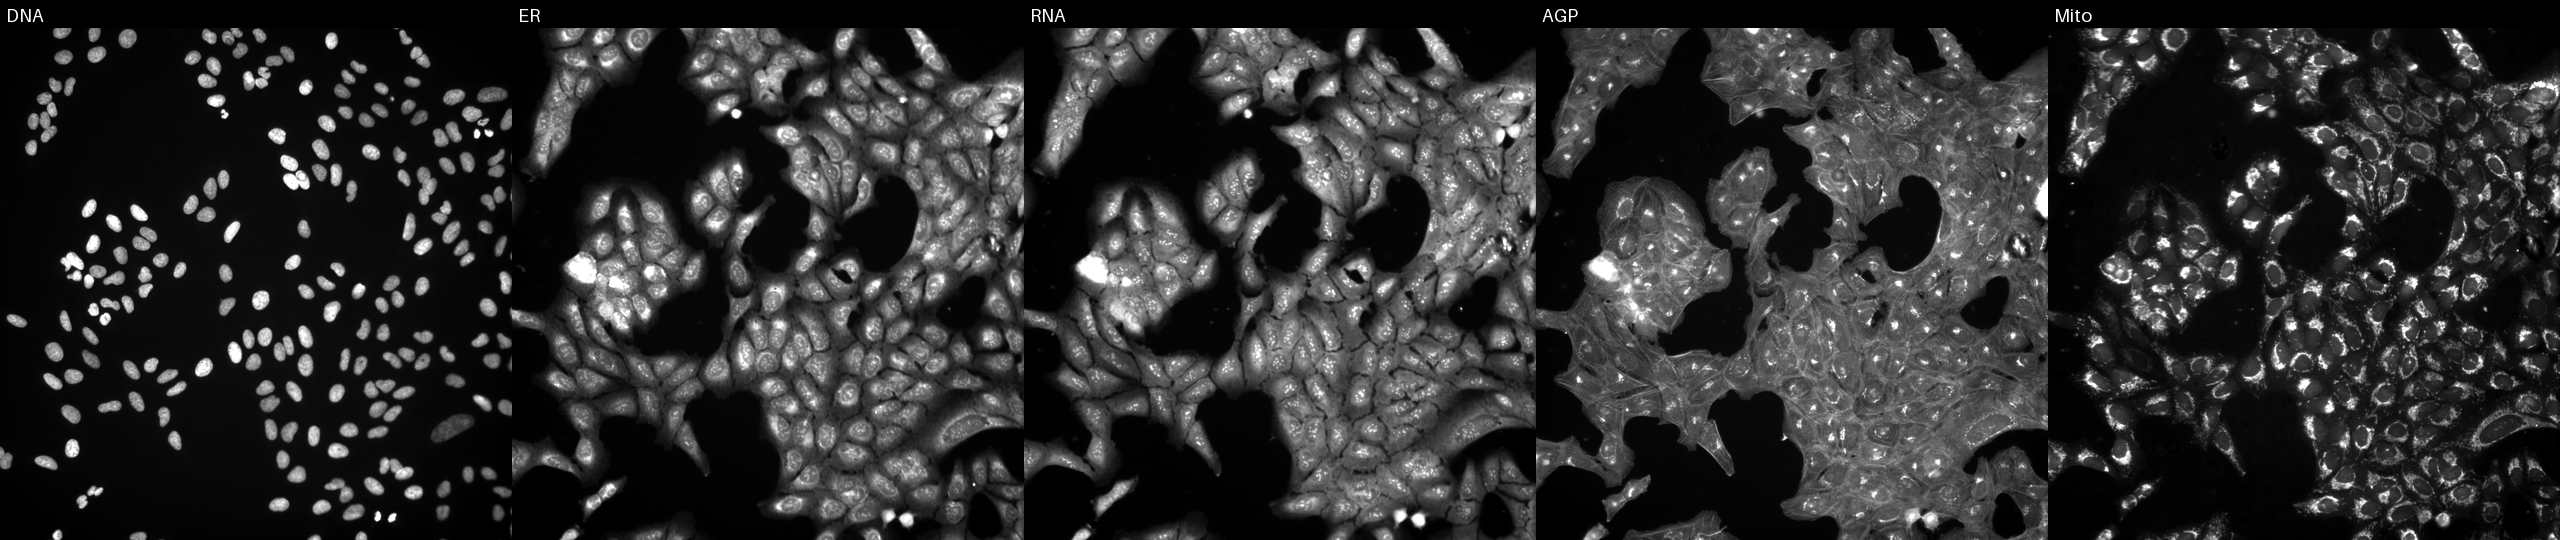
This image strip shows the five Cell Painting channels for a single field of U2OS cells treated with a small-molecule compound [SMILES: OC(COc1ccc(-c2ccccc2)cc1)CN1CCOCC1] (JUMP id JCP2022_086244). Channels (left→right): DNA (nuclei); ER (endoplasmic reticulum); RNA (nucleoli and cytoplasmic RNA); AGP (actin cytoskeleton, Golgi, and plasma membrane); Mito (mitochondria).